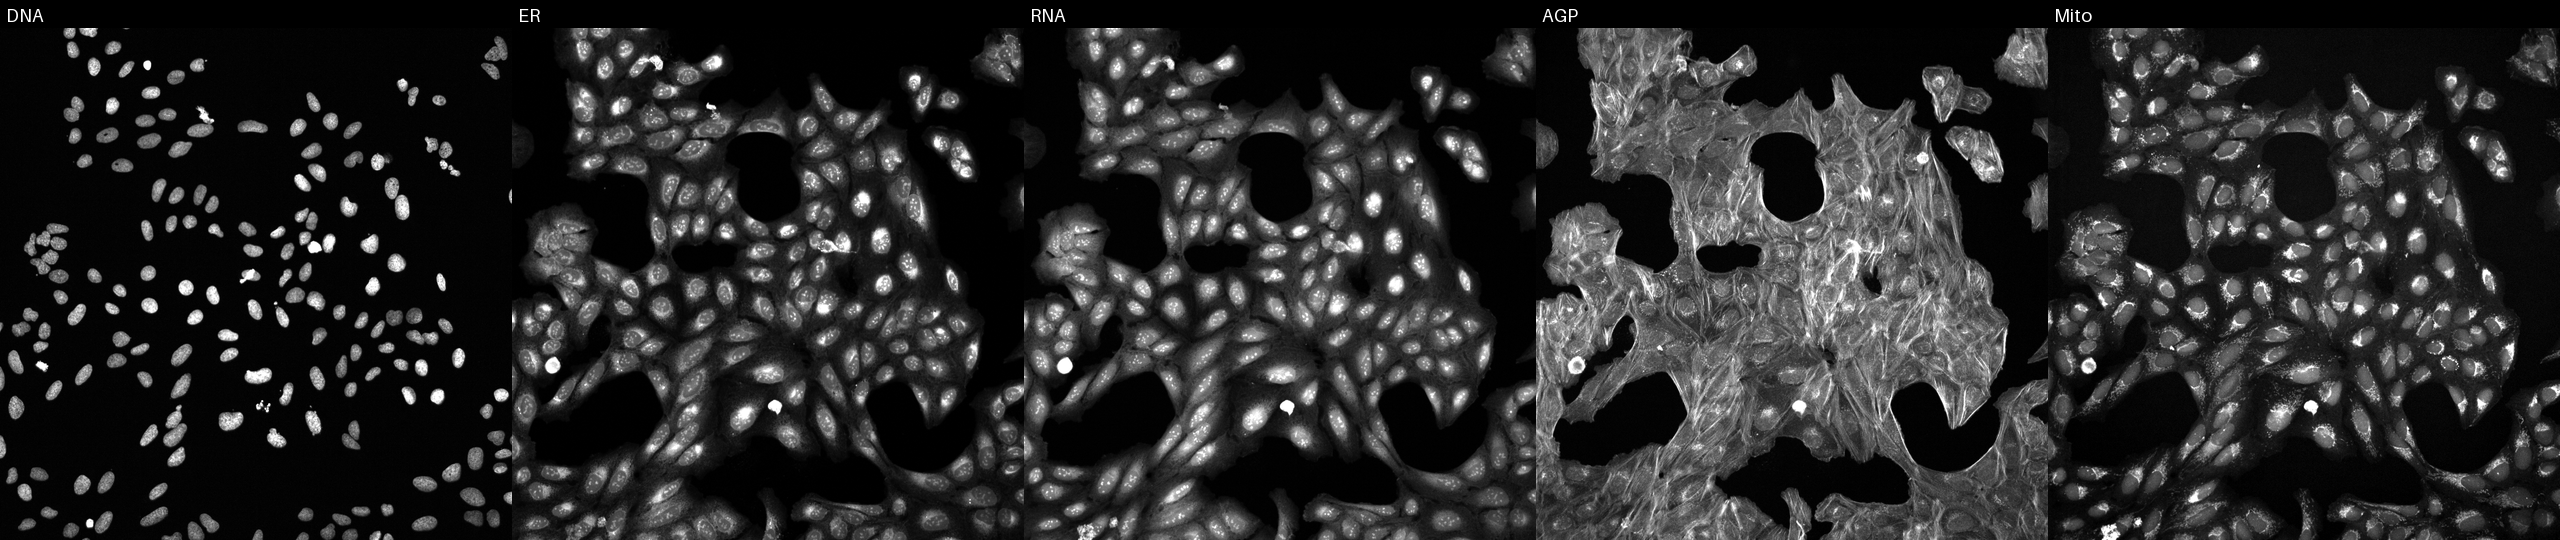
Panels show, left to right, DNA, ER, RNA, AGP, and Mito. U2OS osteosarcoma cells perturbed with a small-molecule compound (InChIKey MENNDDDTIIZDDN-UHFFFAOYSA-N) [SMILES: Cc1cc(C)nc(SCC(=O)N=c2[nH]cc(Cc3cccc4ccccc34)s2)n1]. Cell Painting assay, JUMP-CP dataset.